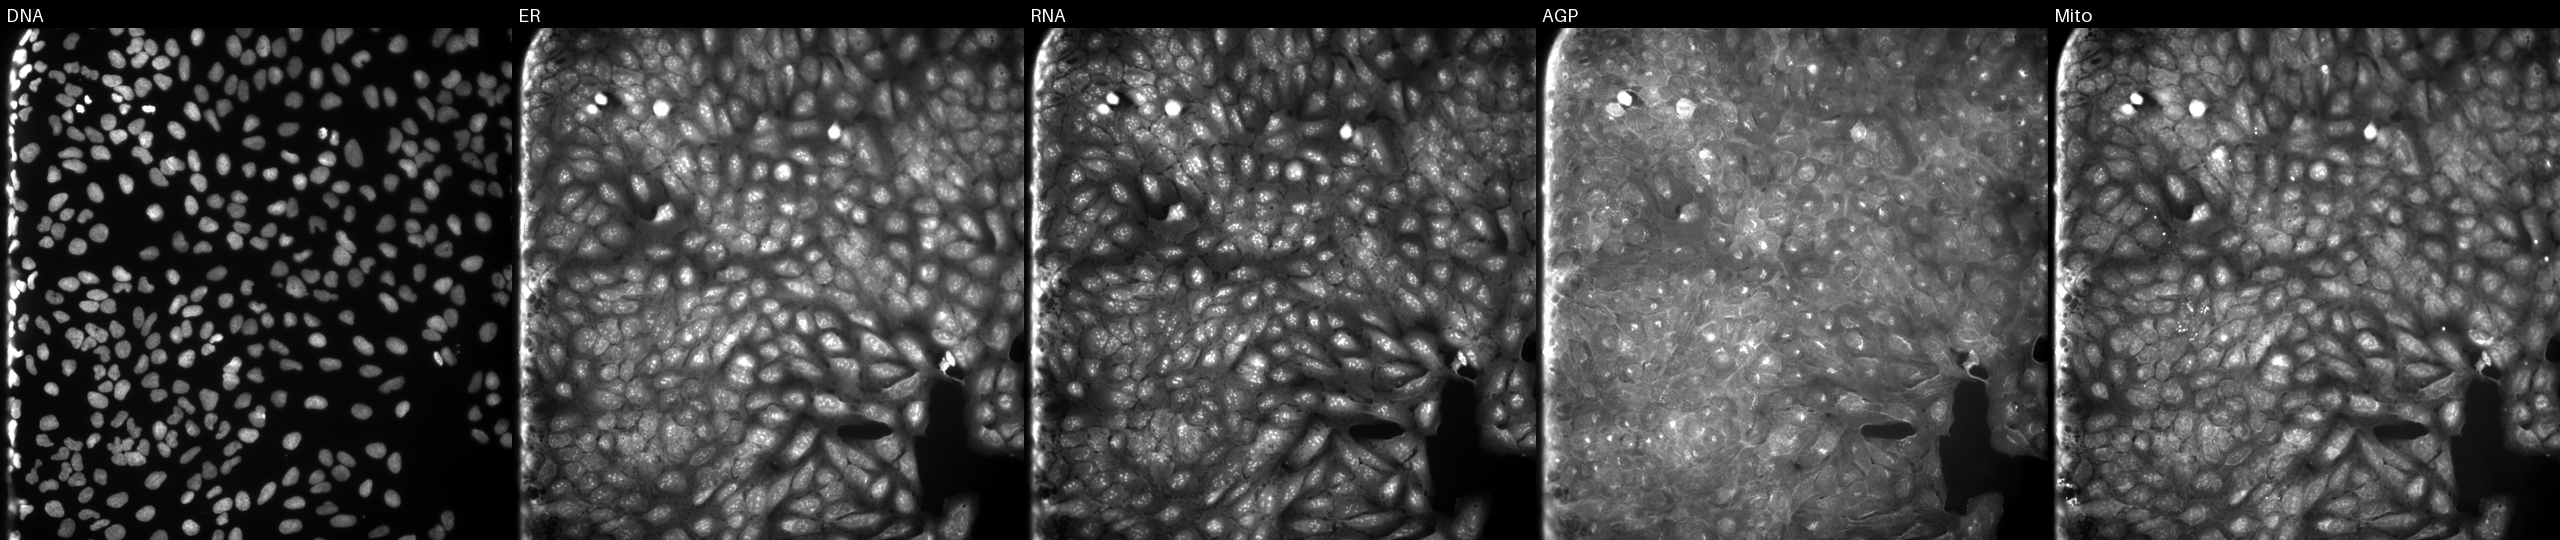
JUMP Cell Painting — COMPOUND plate. U2OS cells perturbed with a small-molecule compound (InChIKey LOWXKVGPKJYSOO-UHFFFAOYSA-N) (JUMP id JCP2022_050812). Panels show, left to right, DNA, ER, RNA, AGP, and Mito. Source 9, plate GR00003382, well R08.